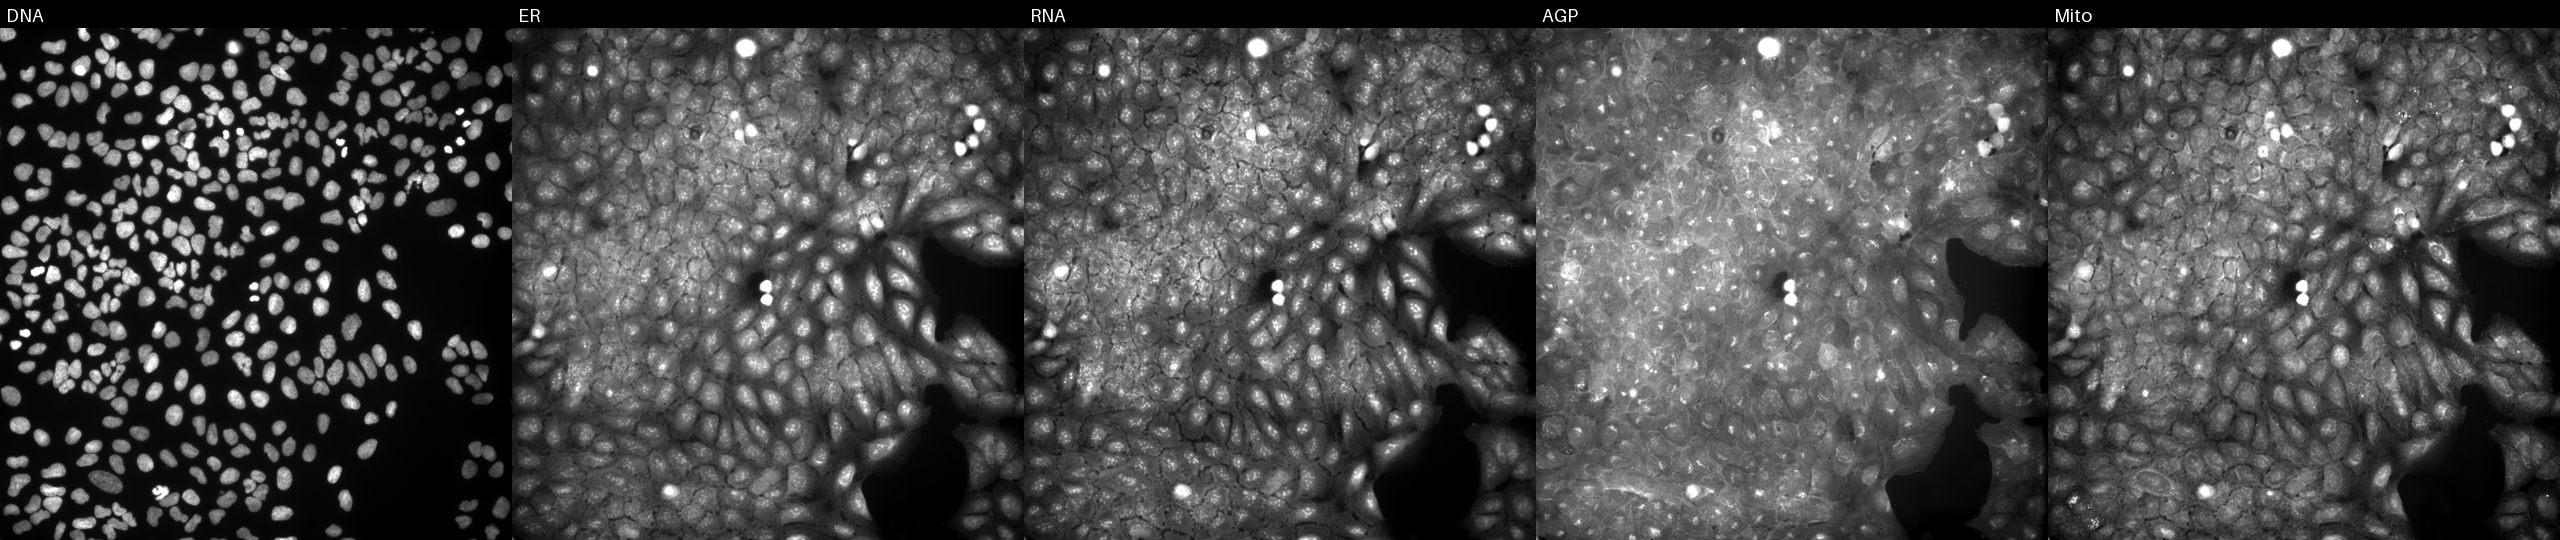
Five-channel Cell Painting image of U2OS cells treated with a small-molecule compound (InChIKey VFMBNQBVTQINDV-UHFFFAOYSA-N). Panels show, left to right, DNA (nuclei); ER (endoplasmic reticulum); RNA (nucleoli and cytoplasmic RNA); AGP (actin cytoskeleton, Golgi, and plasma membrane); Mito (mitochondria).